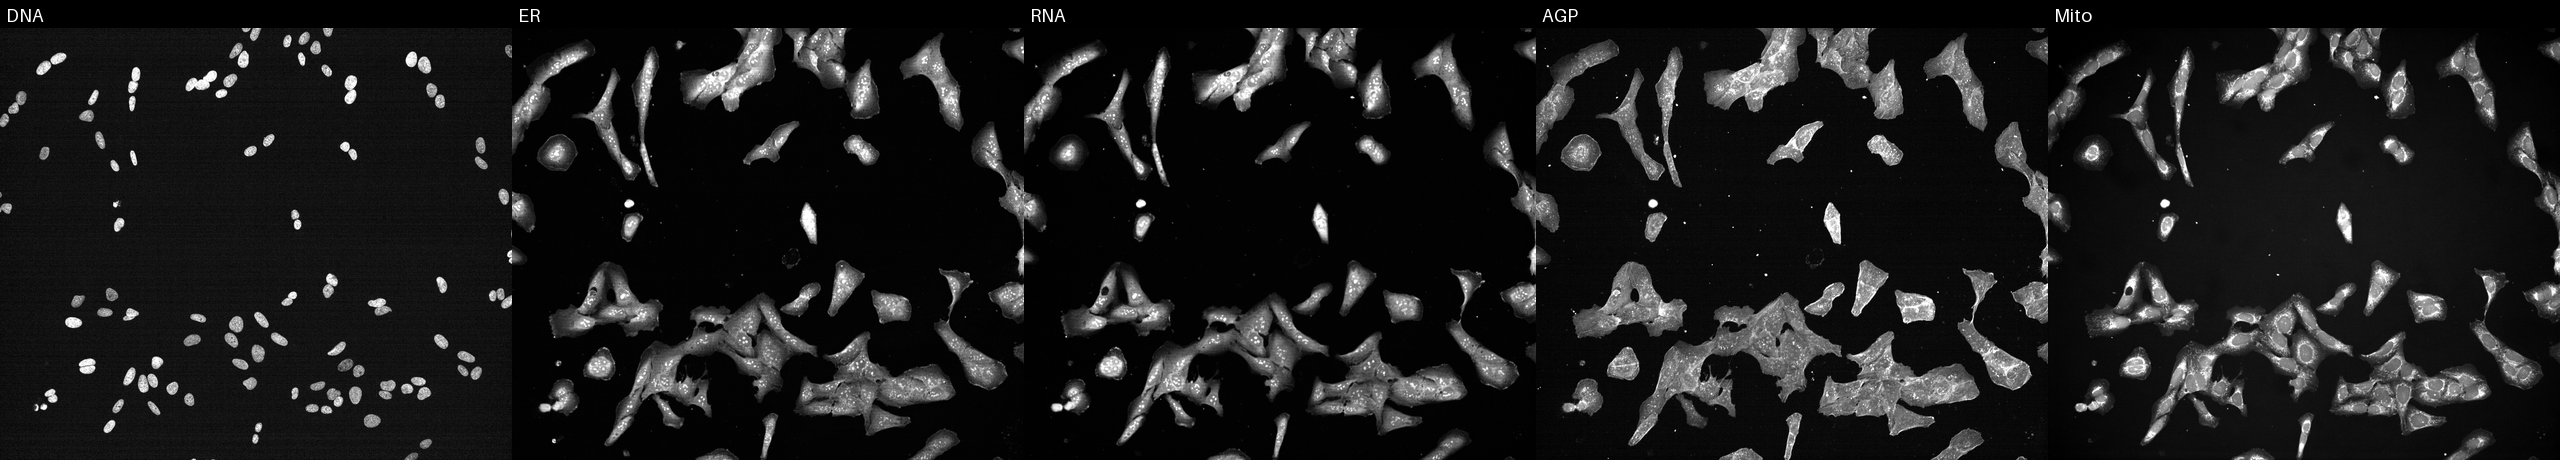
This image strip shows the five Cell Painting channels for a single field of U2OS cells perturbed with a small-molecule compound (InChIKey WYWHKKSPHMUBEB-UHFFFAOYSA-N) (JUMP id JCP2022_102083). The five panels, left to right, show DNA (nuclei); ER (endoplasmic reticulum); RNA (nucleoli and cytoplasmic RNA); AGP (actin cytoskeleton, Golgi, and plasma membrane); Mito (mitochondria). Source 7, plate CP2-SC1-25, well H15.